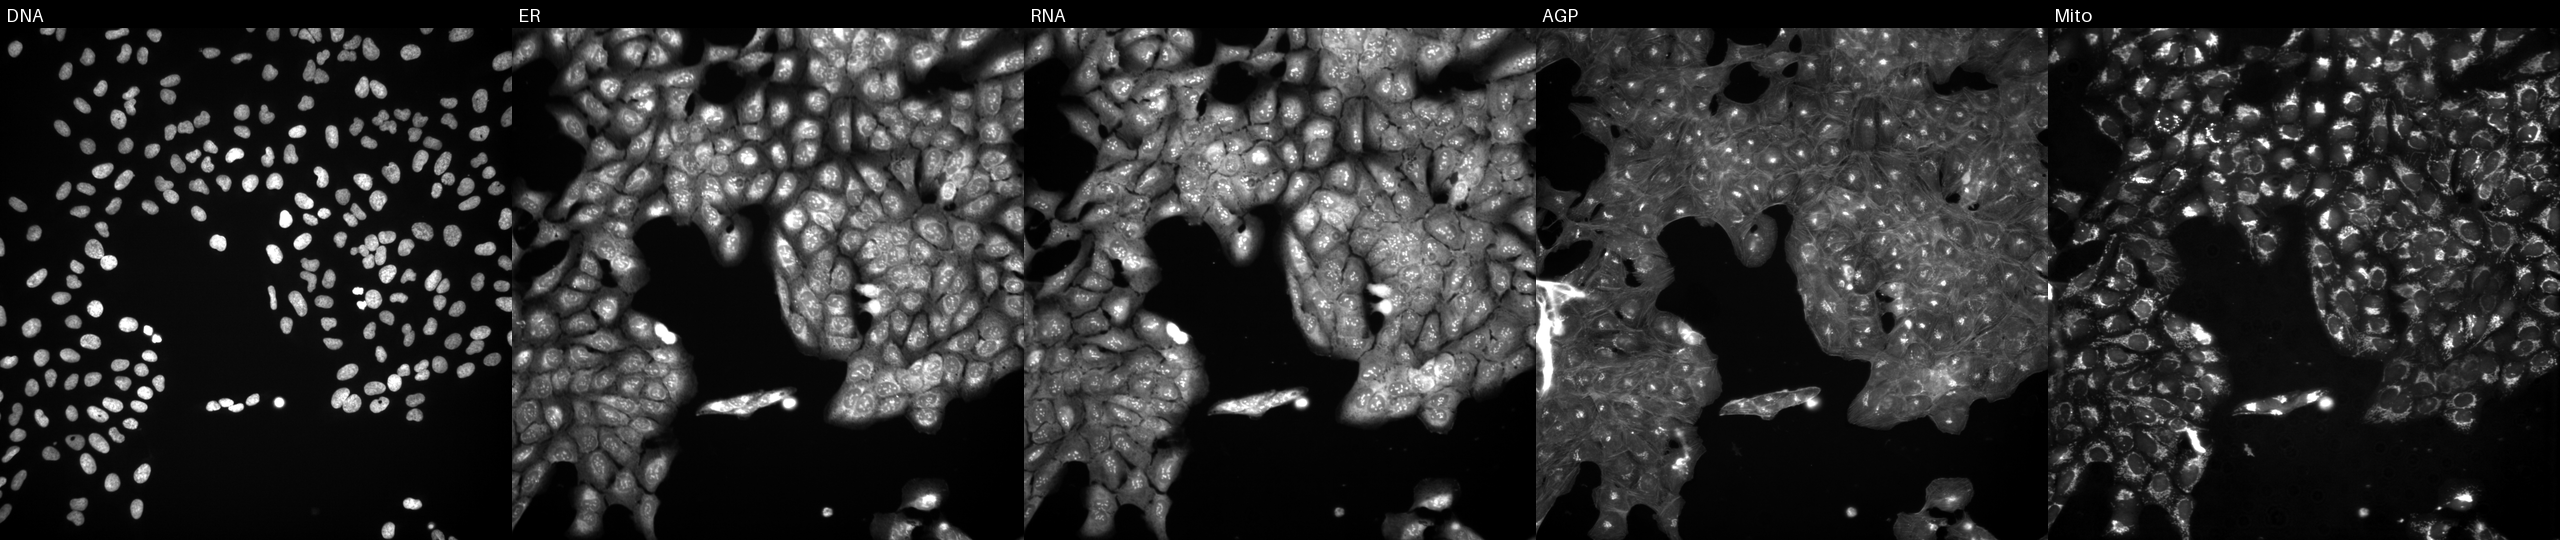
Five-channel Cell Painting image of U2OS cells treated with a small-molecule compound (InChIKey MBCNBIJDGYZRSY-UHFFFAOYSA-N) (JUMP id JCP2022_053008). The five panels, left to right, show Hoechst 33342, concanavalin A, SYTO 14, phalloidin and WGA, MitoTracker. Source 3, plate BR5867a3, well N20.